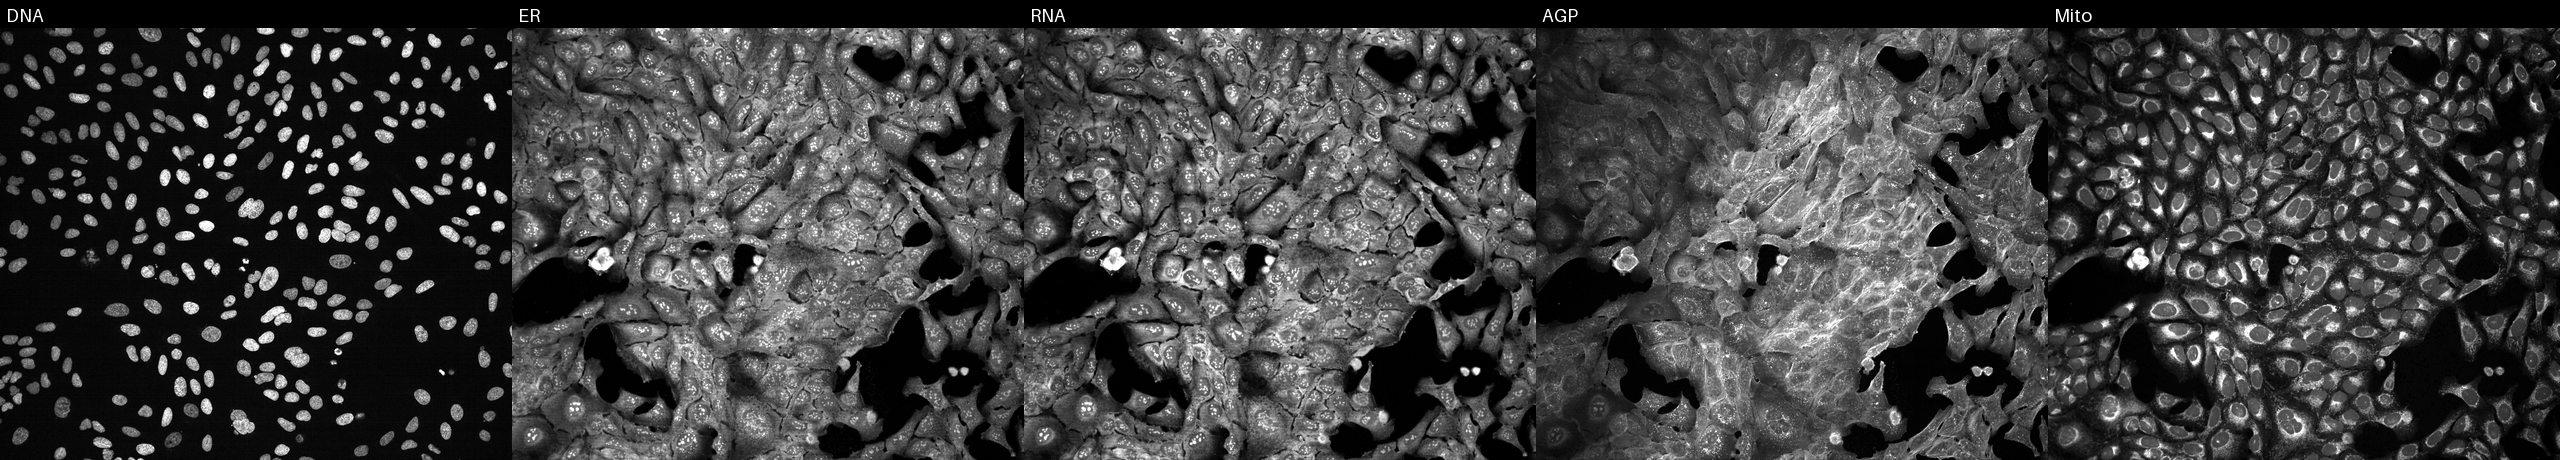
High-content fluorescence microscopy (Cell Painting). Cell line: U2OS. Perturbation: following CRISPR knockout of PRSS56. From left to right: DNA, ER, RNA, AGP, and Mito.